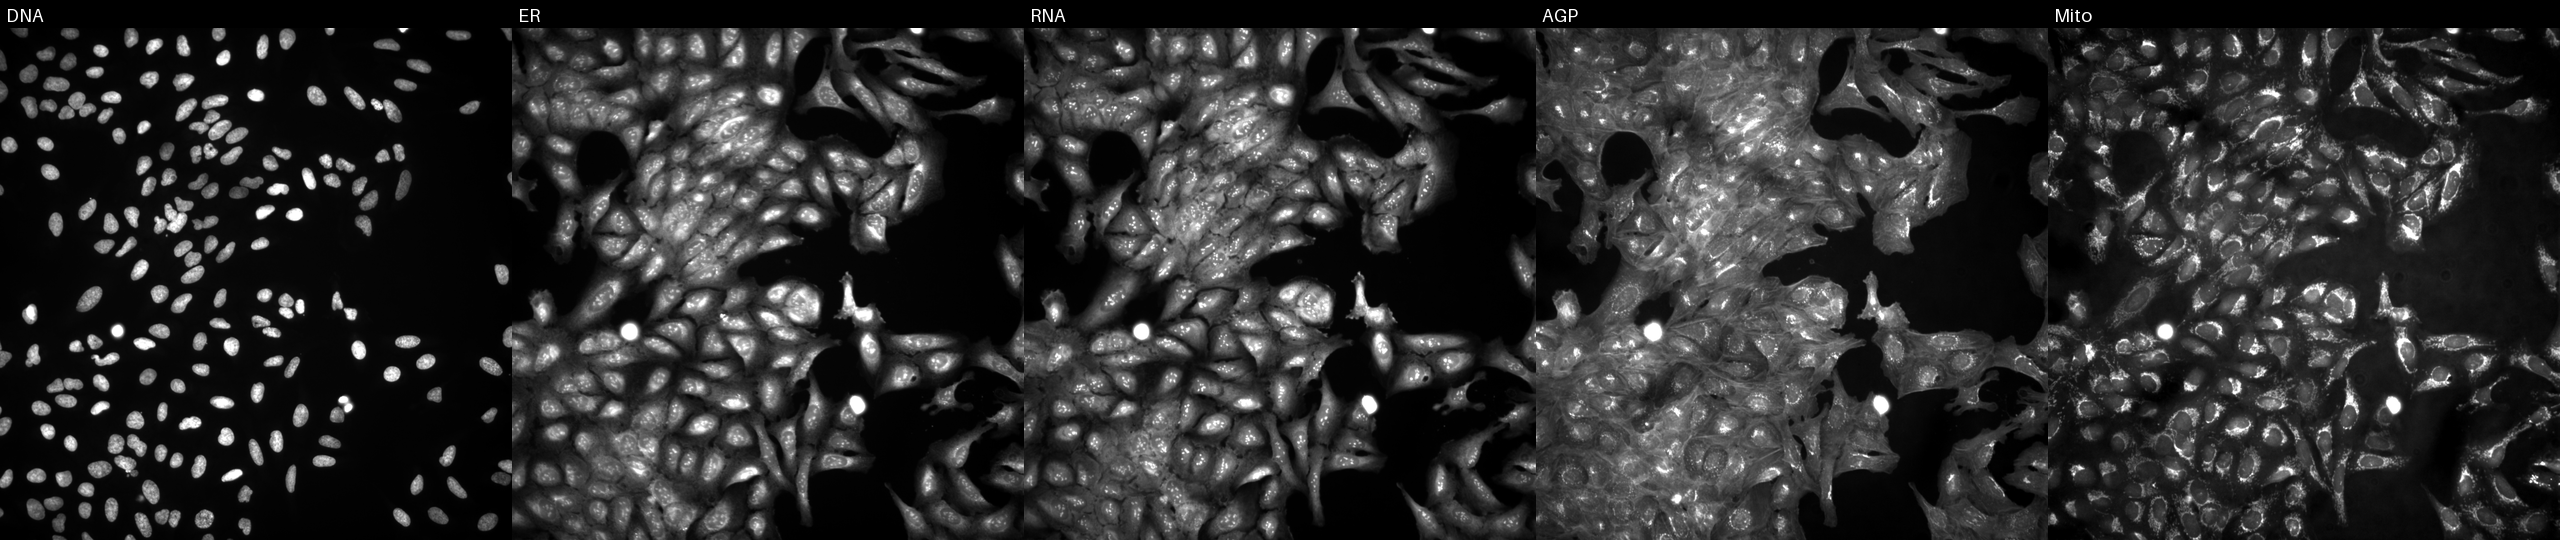
Five-channel Cell Painting image of U2OS cells in an empty control well (no perturbation) (JUMP id JCP2022_999999). Channels (left→right): DNA (nuclei); ER (endoplasmic reticulum); RNA (nucleoli and cytoplasmic RNA); AGP (actin cytoskeleton, Golgi, and plasma membrane); Mito (mitochondria).